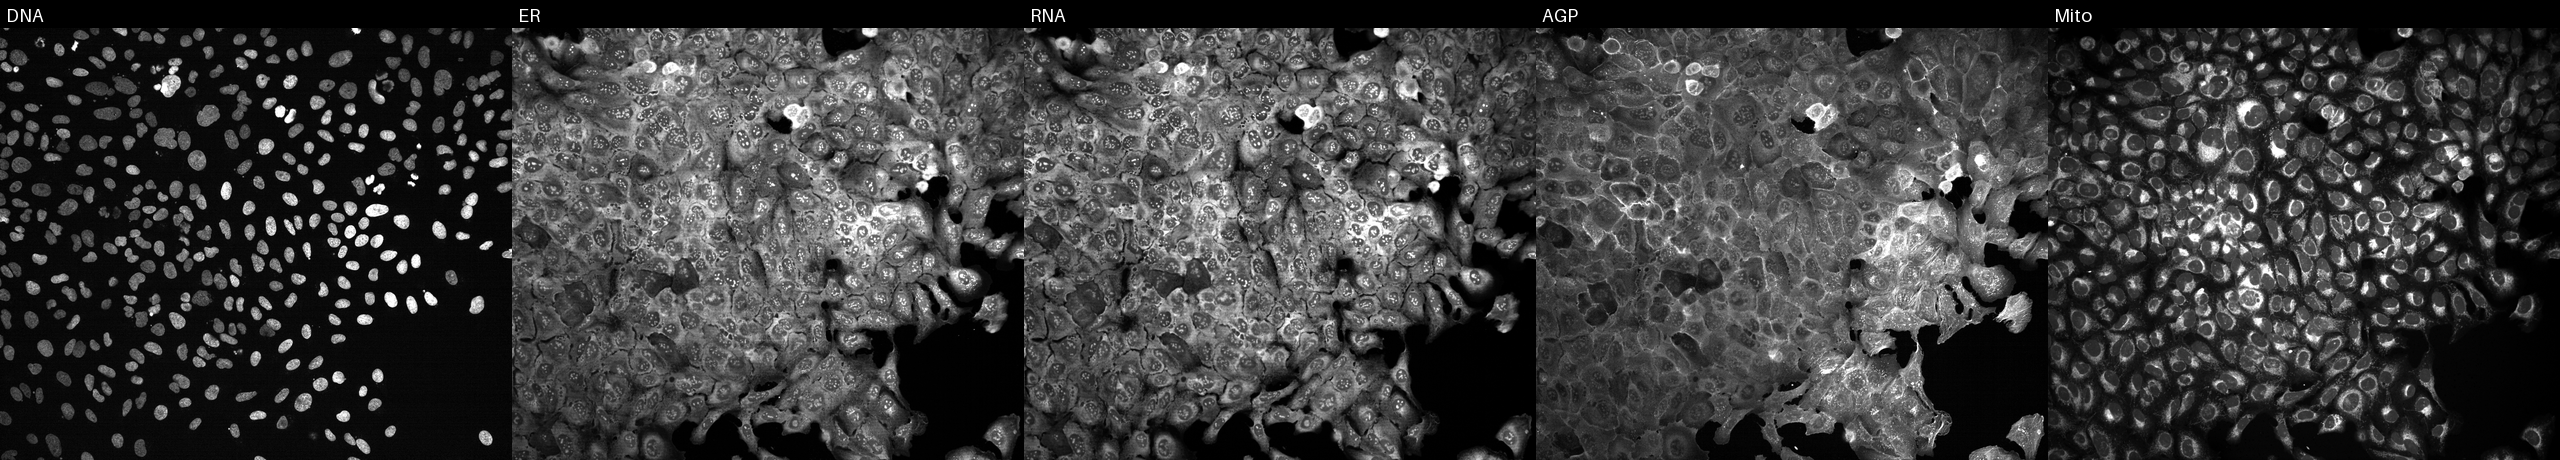
Five-channel Cell Painting image of U2OS cells CRISPR-edited to disrupt ZNF687 (JUMP id JCP2022_807931). The five panels, left to right, show Hoechst 33342, concanavalin A, SYTO 14, phalloidin and WGA, MitoTracker. Source 13, plate CP-CC9-R6-19, well P08.